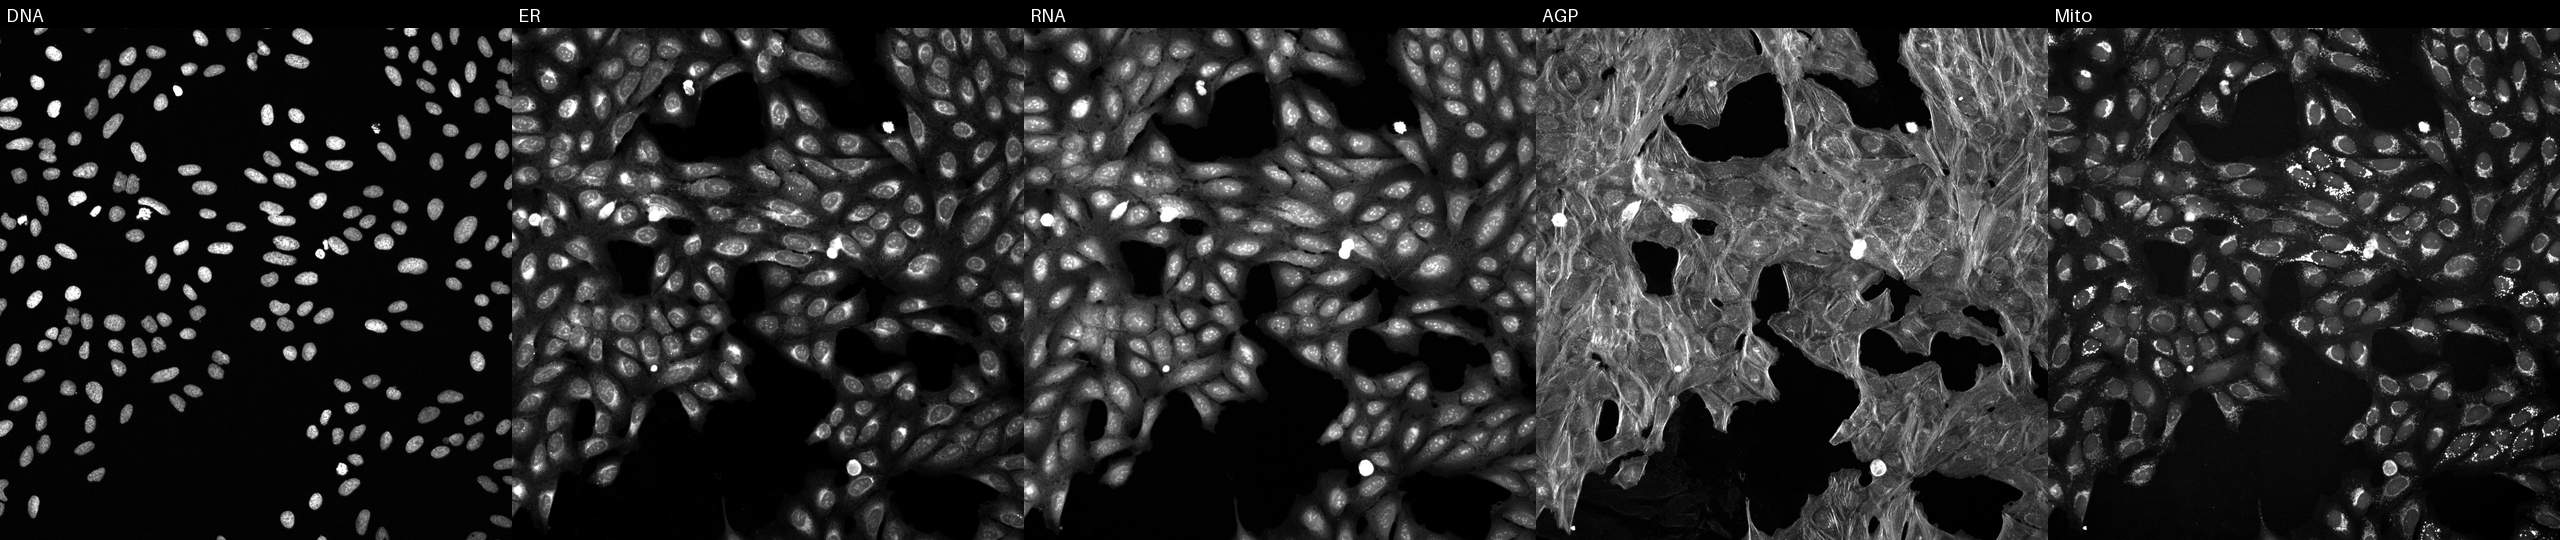
High-content fluorescence microscopy (Cell Painting). Cell line: U2OS. Perturbation: perturbed with a small-molecule compound (InChIKey XIVKWLJNHJEUHB-UHFFFAOYSA-N). Channels (left→right): DNA, ER, RNA, AGP, and Mito. Source 6, plate 110000293083, well G10.